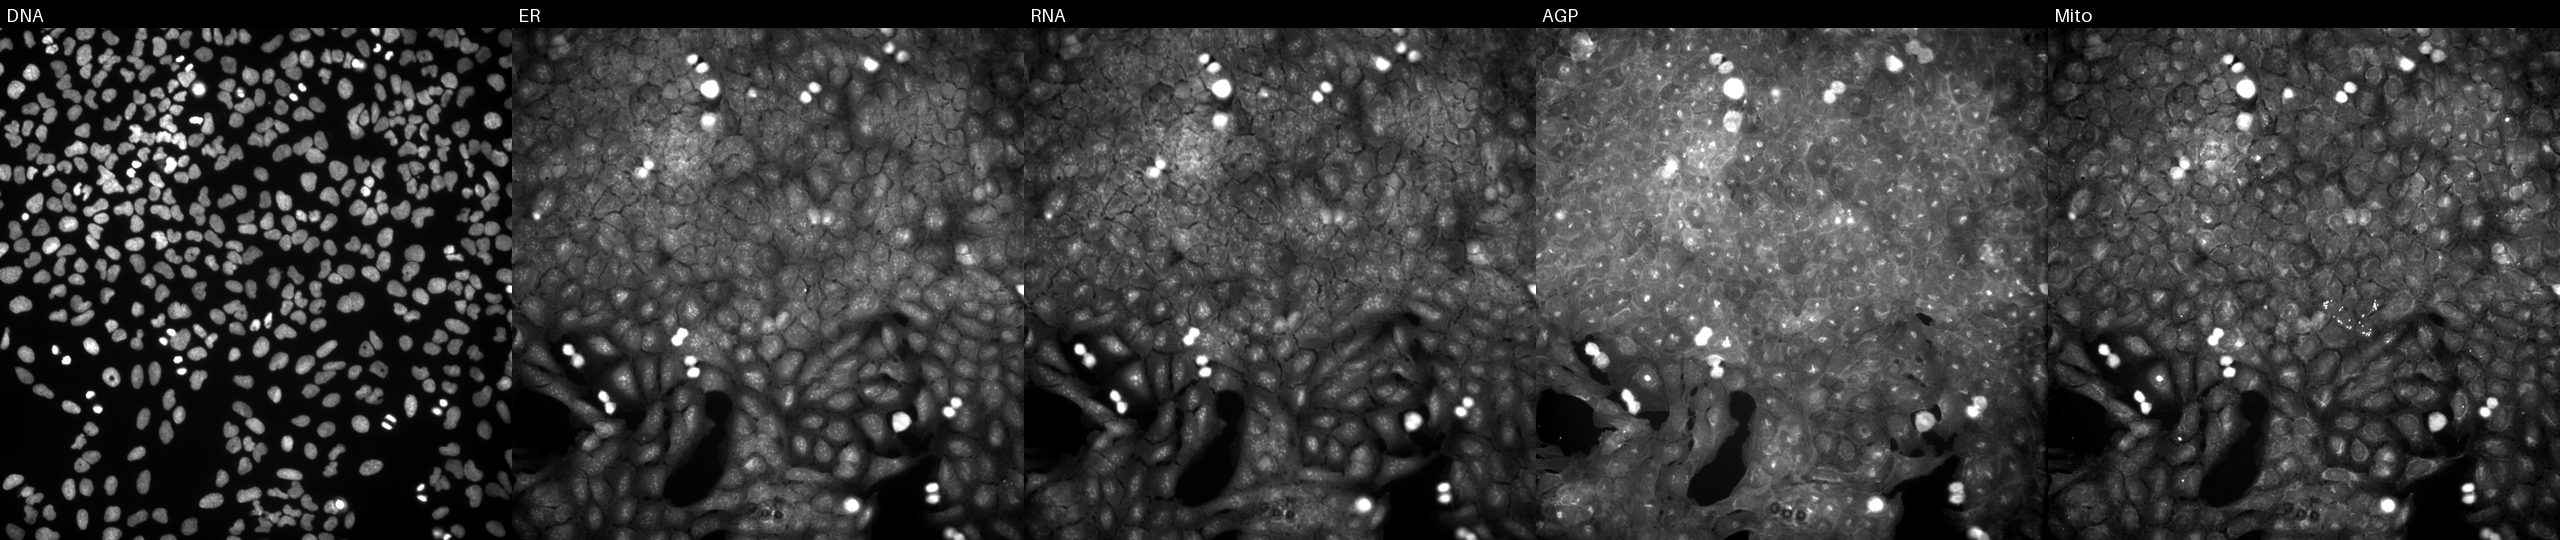
High-content fluorescence microscopy (Cell Painting). Cell line: U2OS. Perturbation: perturbed with a small-molecule compound [SMILES: O=C(Nc1cccnc1)c1cc(S(=O)(=O)N2CCCC2)ccc1Cl]. Channels (left→right): DNA (nuclei); ER (endoplasmic reticulum); RNA (nucleoli and cytoplasmic RNA); AGP (actin cytoskeleton, Golgi, and plasma membrane); Mito (mitochondria).